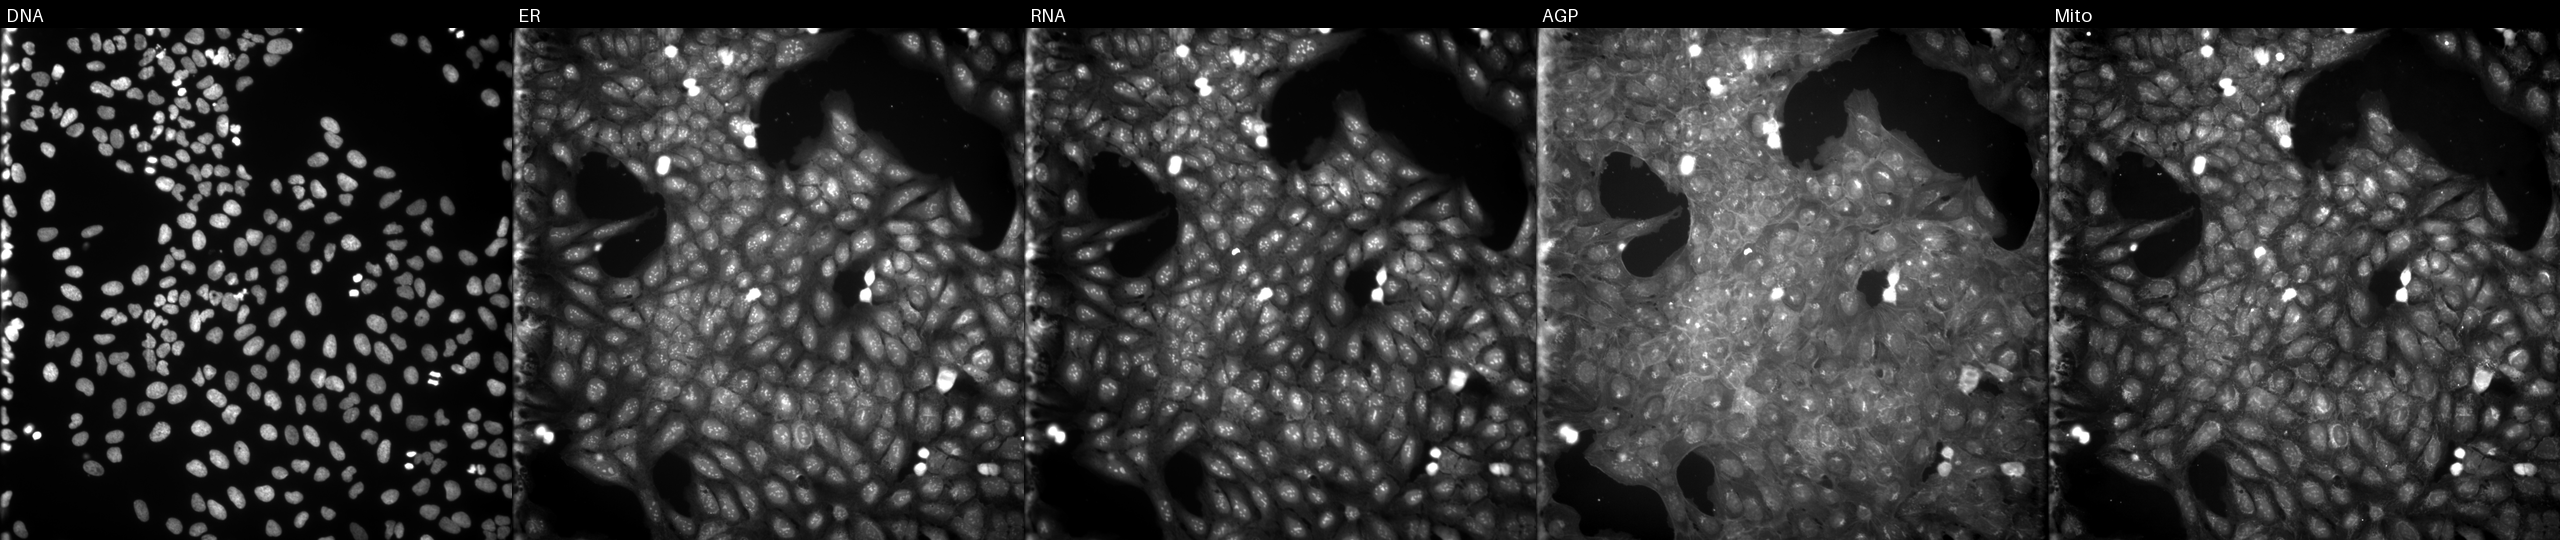
JUMP Cell Painting — COMPOUND plate. U2OS cells treated with a small-molecule compound (InChIKey MSGCNQVWSNOYJZ-UHFFFAOYSA-N) (JUMP id JCP2022_056203). From left to right: DNA, ER, RNA, AGP, and Mito. Source 9, plate GR00003382, well E20.